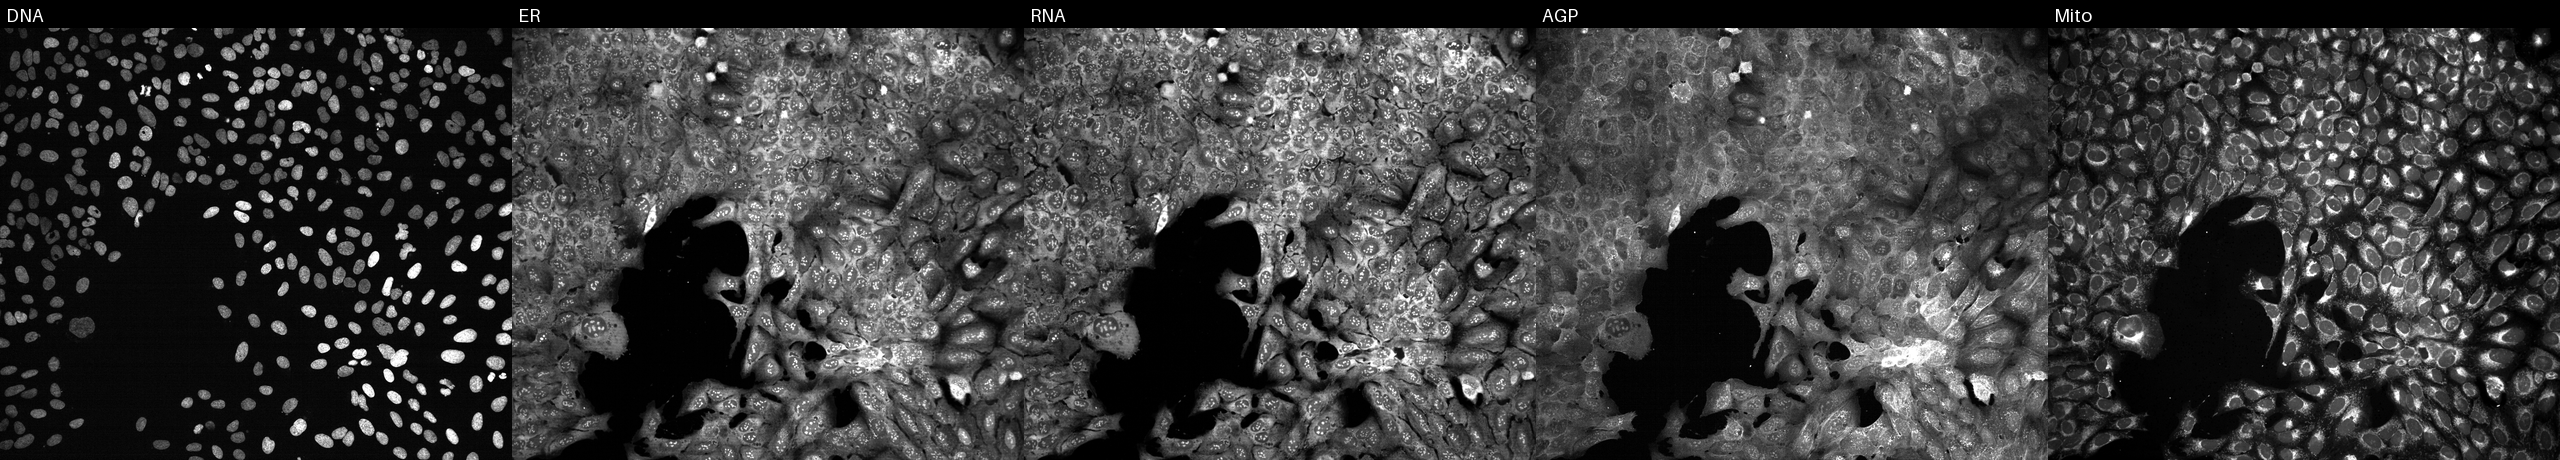
Five-channel Cell Painting image of U2OS cells CRISPR-edited to disrupt HMGCL. From left to right: DNA (nuclei); ER (endoplasmic reticulum); RNA (nucleoli and cytoplasmic RNA); AGP (actin cytoskeleton, Golgi, and plasma membrane); Mito (mitochondria).